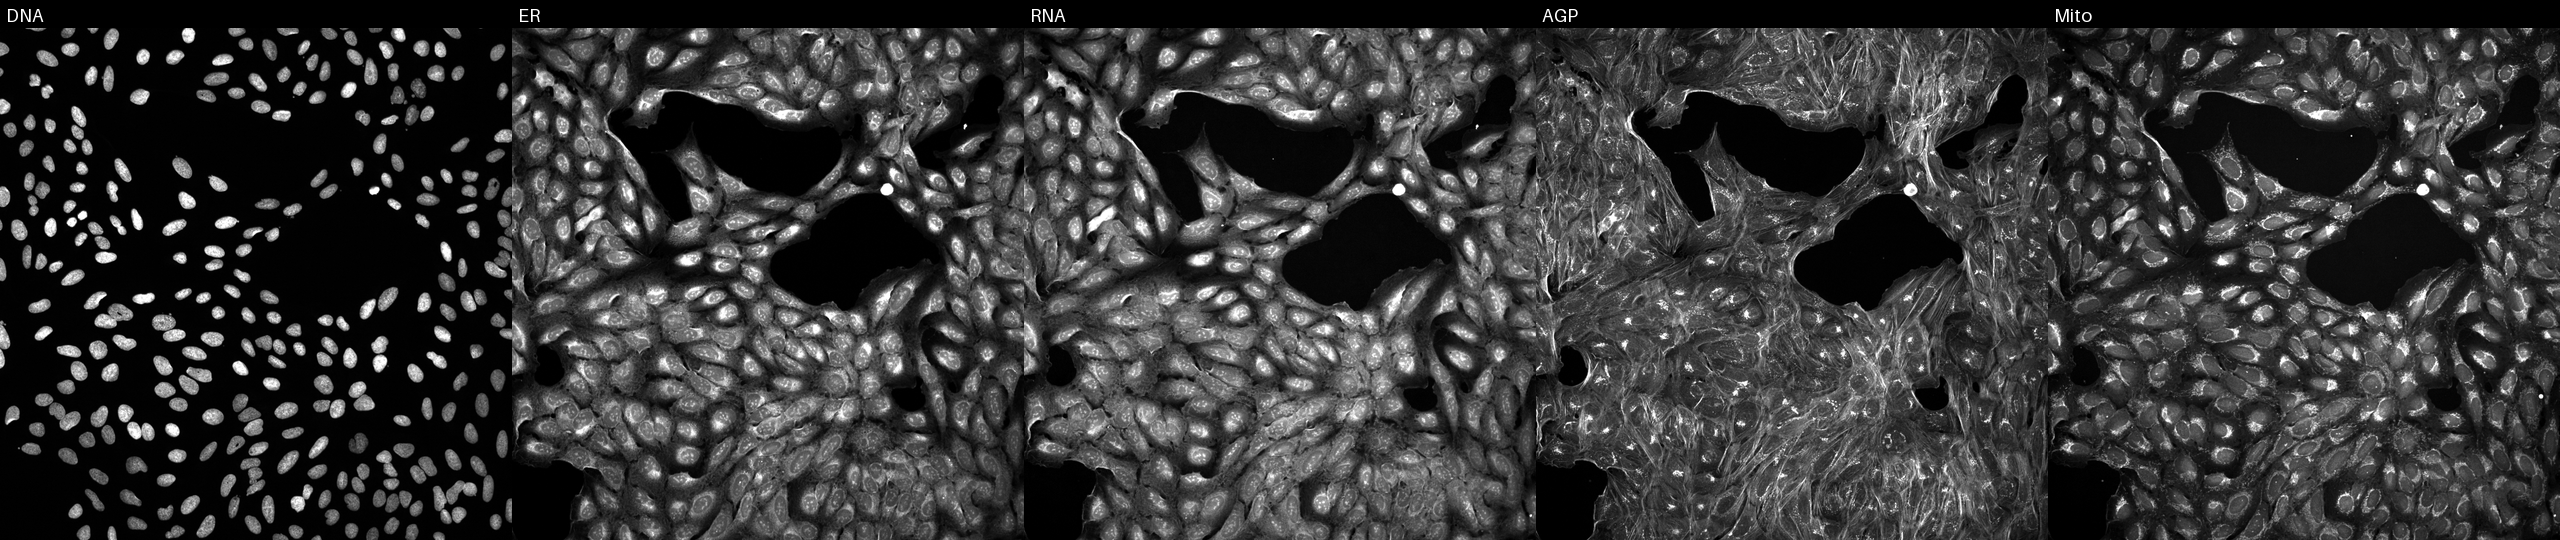
JUMP Cell Painting — TARGET2 plate. U2OS cells perturbed with a small-molecule compound (JUMP id JCP2022_114322). Panels show, left to right, DNA (nuclei); ER (endoplasmic reticulum); RNA (nucleoli and cytoplasmic RNA); AGP (actin cytoskeleton, Golgi, and plasma membrane); Mito (mitochondria). Source 5, plate ACPJUM051, well G05.